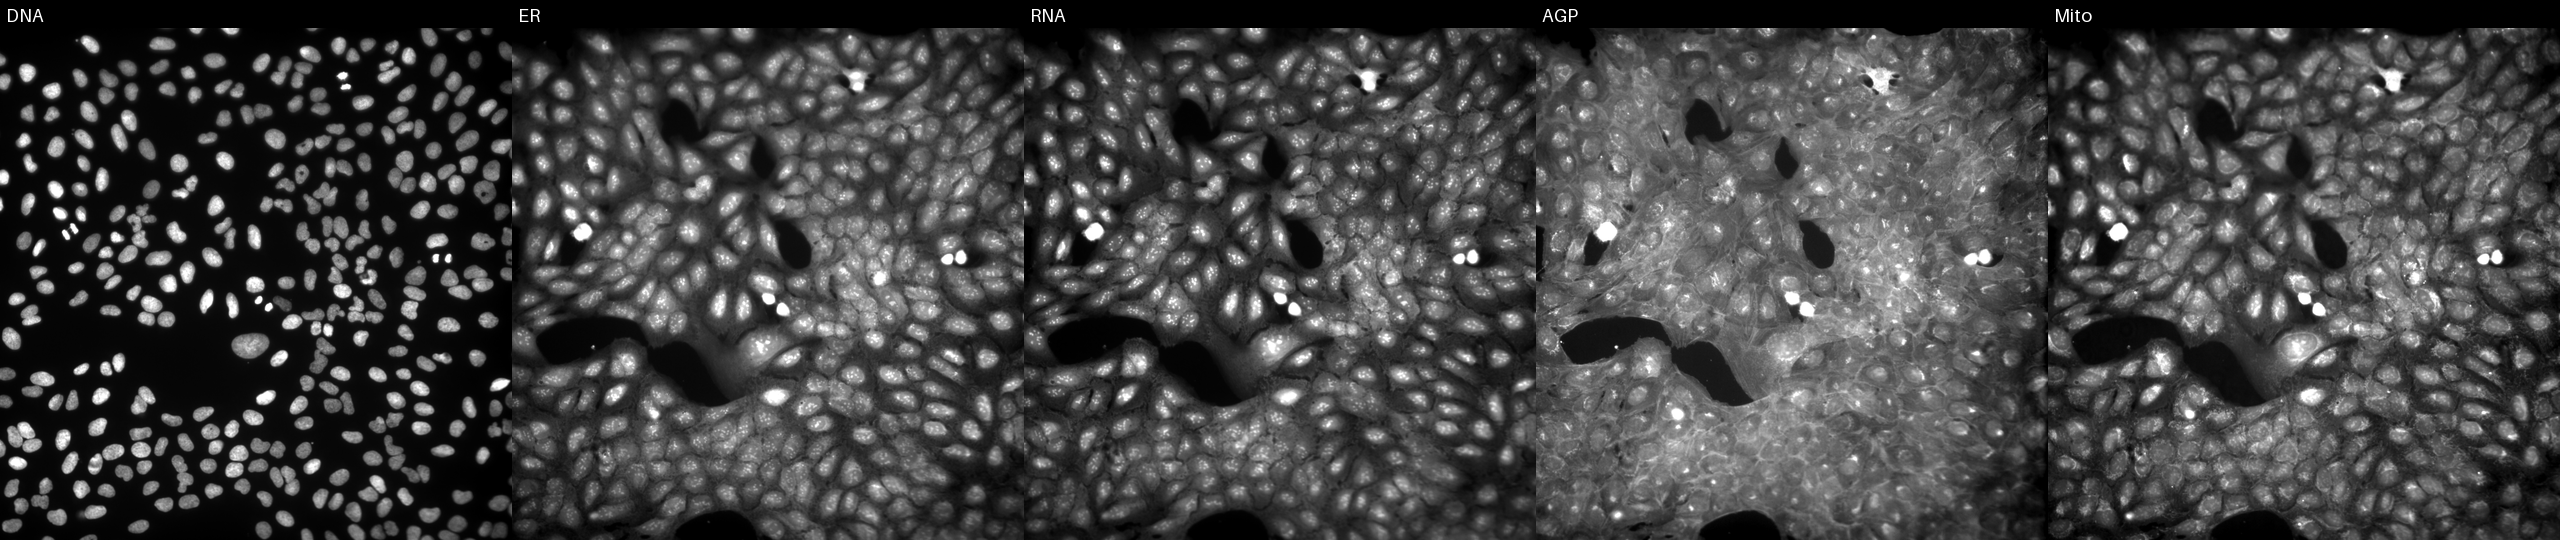
Five-channel Cell Painting image of U2OS cells treated with a small-molecule compound (JUMP id JCP2022_053519). Panels show, left to right, DNA (nuclei); ER (endoplasmic reticulum); RNA (nucleoli and cytoplasmic RNA); AGP (actin cytoskeleton, Golgi, and plasma membrane); Mito (mitochondria).